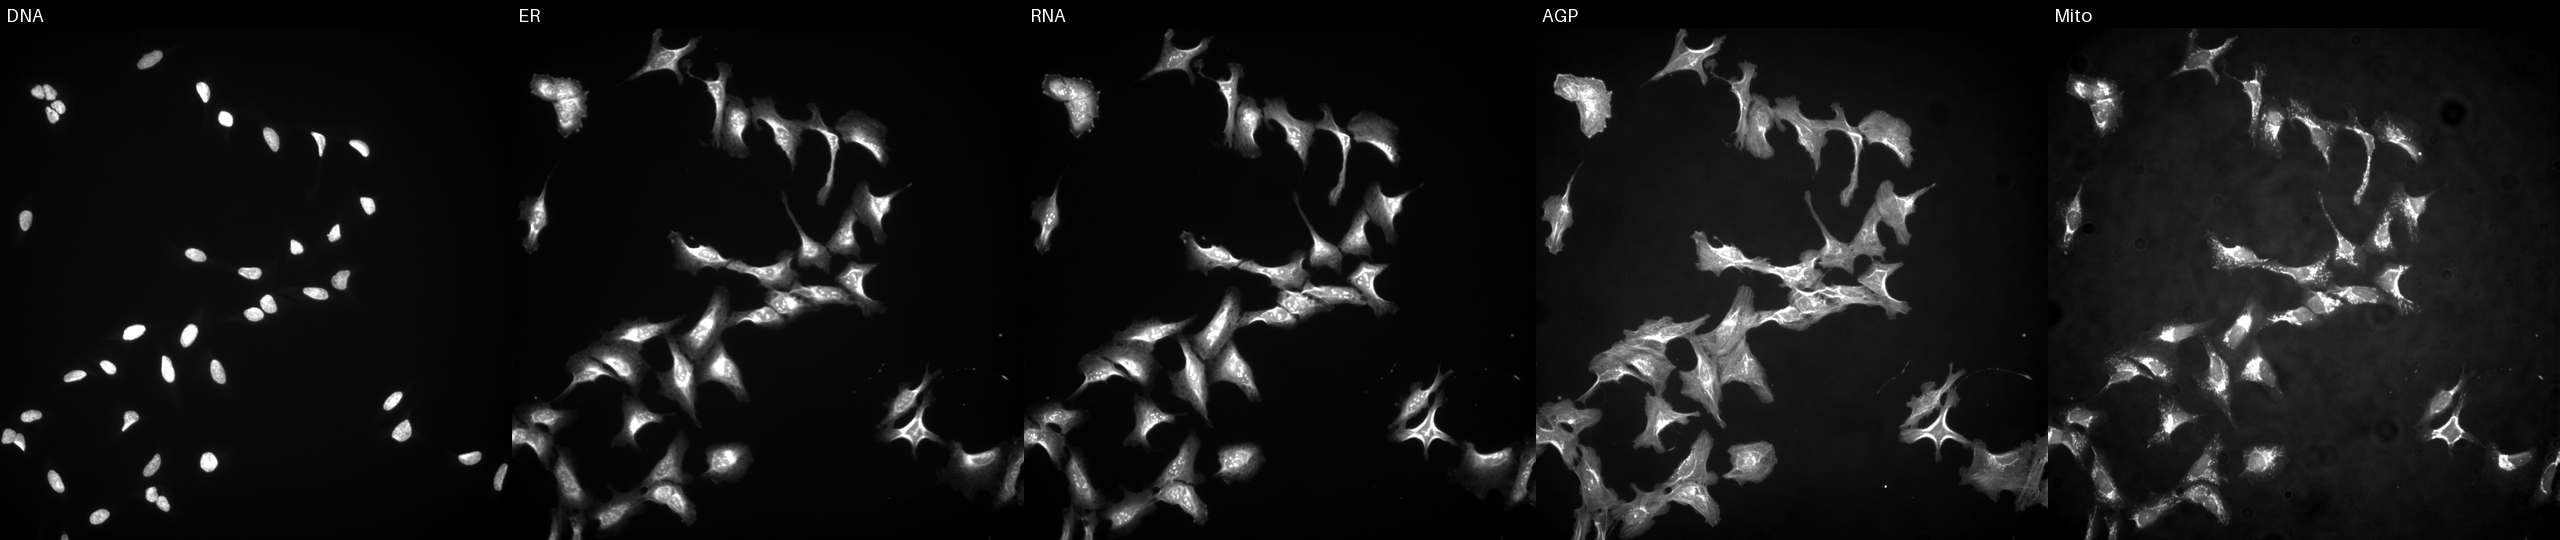
JUMP Cell Painting — ORF plate. U2OS cells transduced with an ORF construct for TMEM208. Panels show, left to right, DNA (nuclei); ER (endoplasmic reticulum); RNA (nucleoli and cytoplasmic RNA); AGP (actin cytoskeleton, Golgi, and plasma membrane); Mito (mitochondria). Source 4, plate BR00123509, well P08.